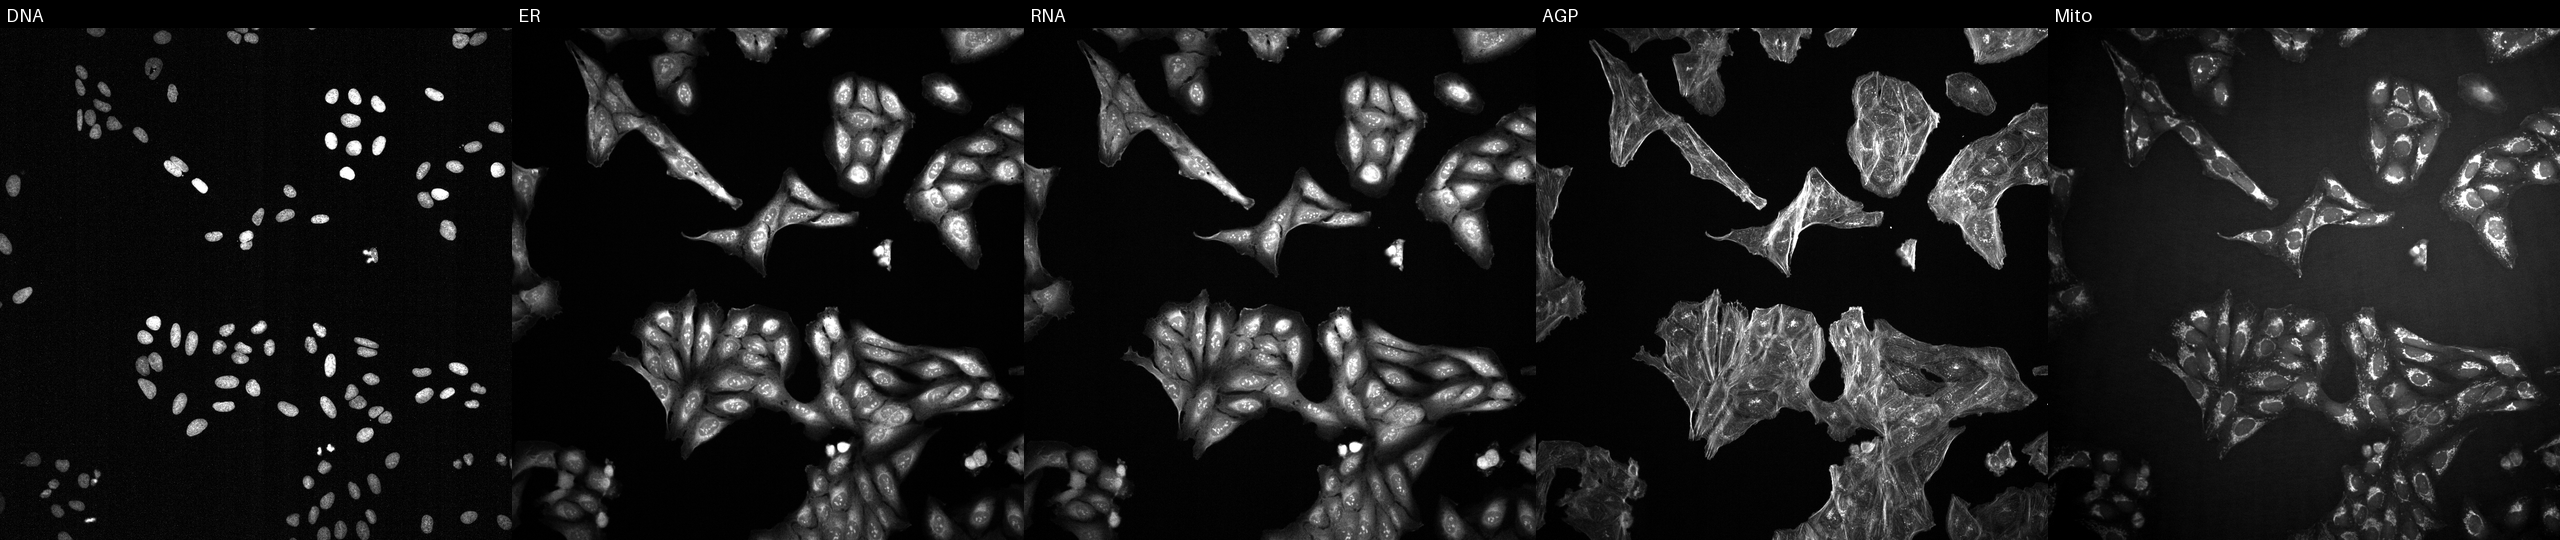
JUMP Cell Painting — TARGET2 plate. U2OS cells treated with a small-molecule compound (InChIKey DSLRVRBSNLHVBH-UHFFFAOYSA-N). The five panels, left to right, show DNA (nuclei); ER (endoplasmic reticulum); RNA (nucleoli and cytoplasmic RNA); AGP (actin cytoskeleton, Golgi, and plasma membrane); Mito (mitochondria). Source 2, plate 1053599503, well H03.